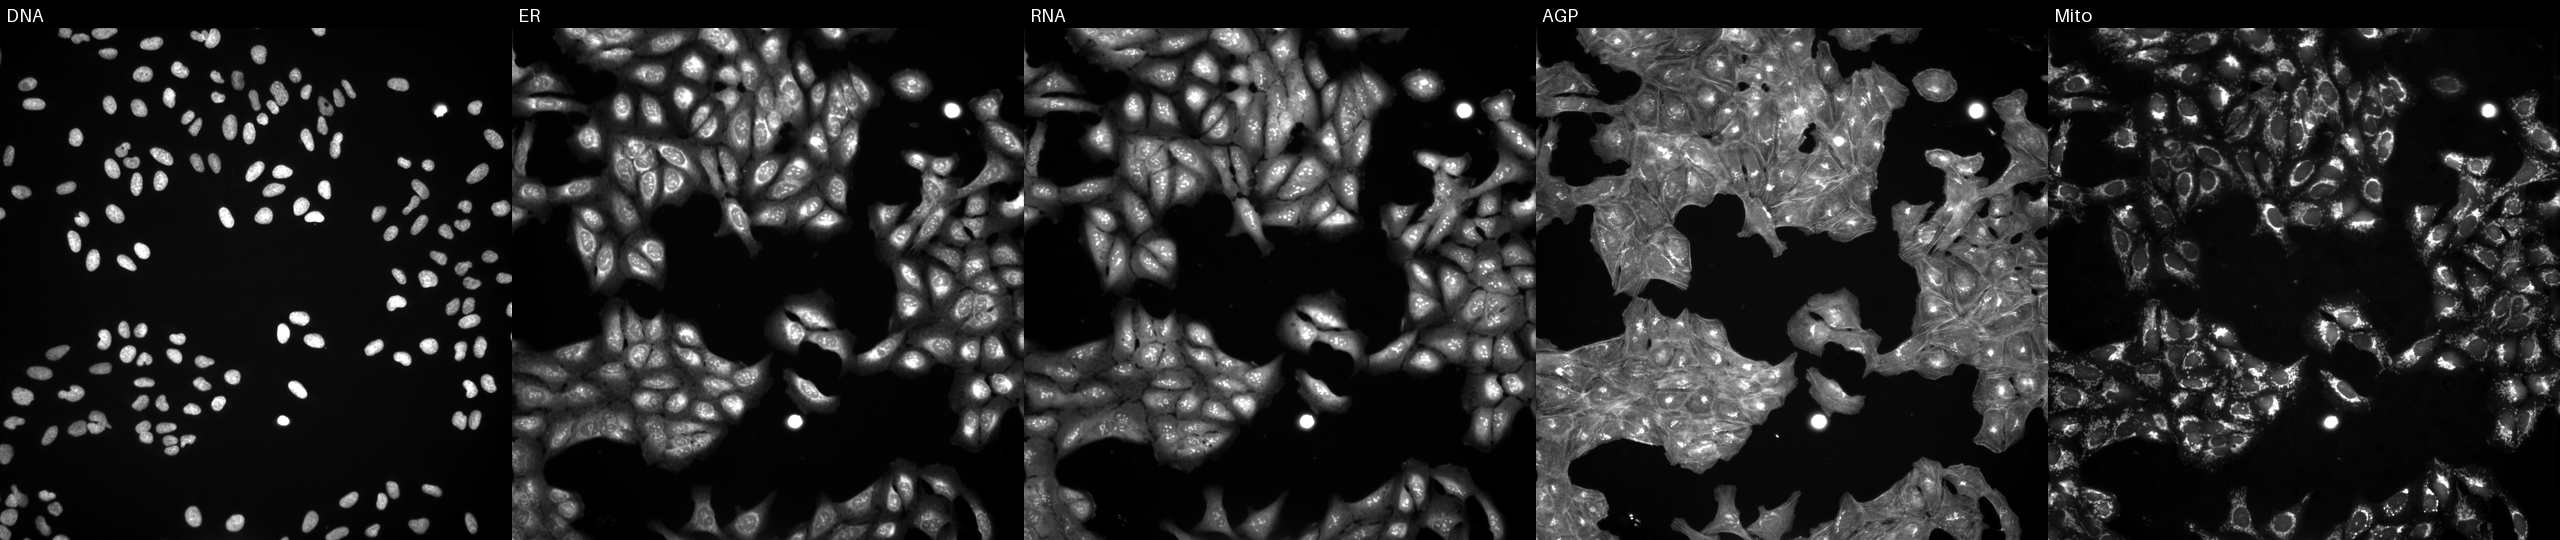
U2OS cells, Cell Painting assay, treated with a small-molecule compound. Channels (left→right): DNA, ER, RNA, AGP, and Mito. Each panel is percentile-stretched 16-bit fluorescence. Source 3, plate JCPQC051, well B21.